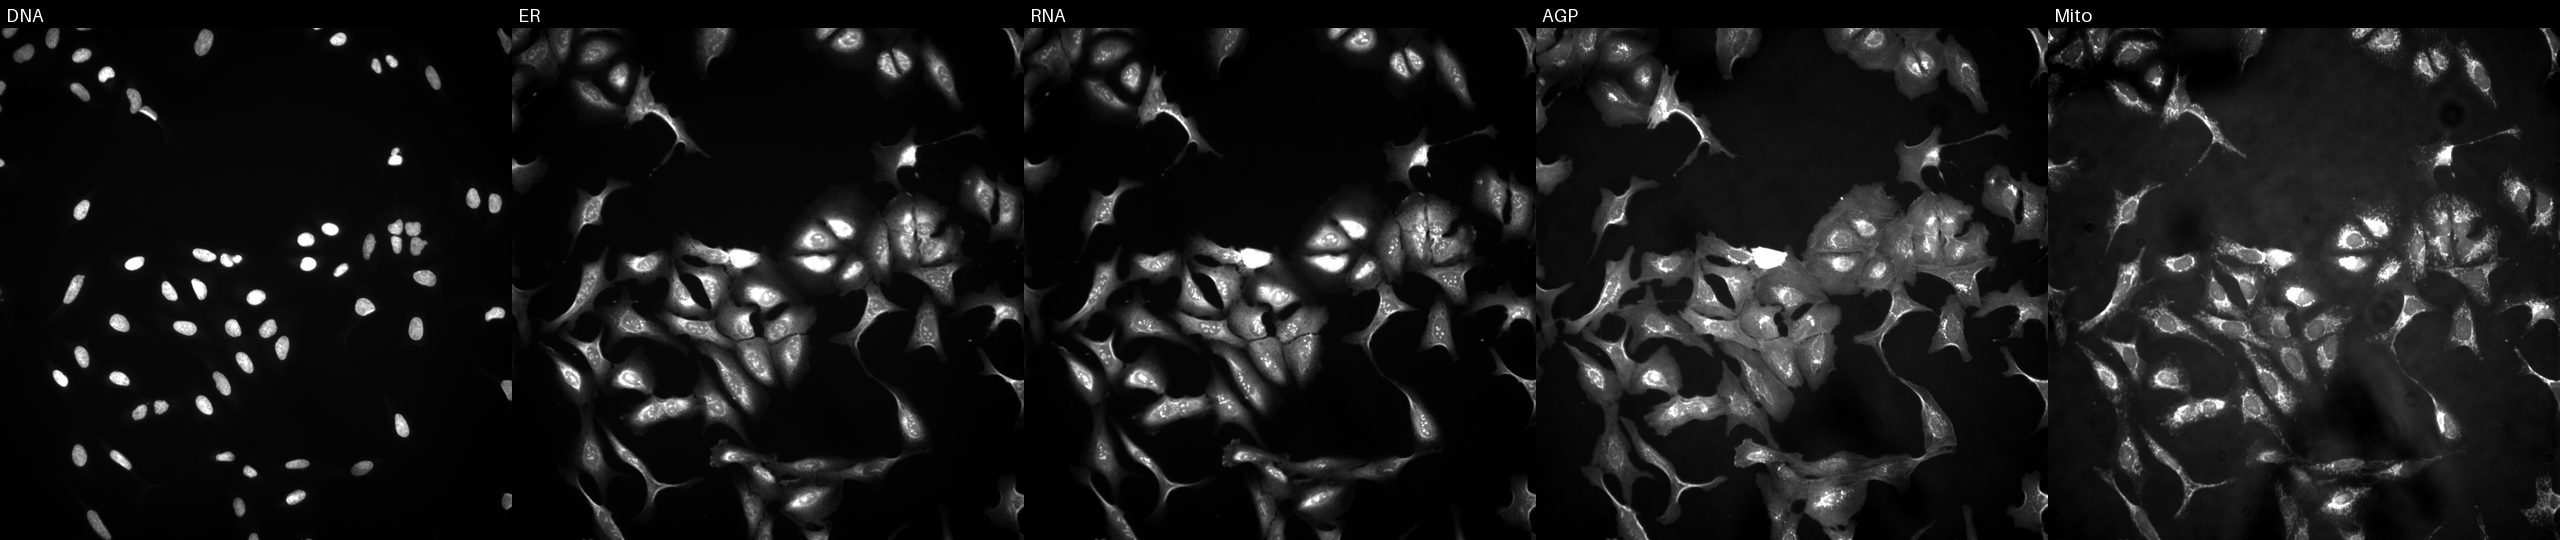
U2OS cells, Cell Painting assay, transduced with an ORF construct for SAYSD1 (JUMP id JCP2022_903430). Panels show, left to right, DNA (nuclei); ER (endoplasmic reticulum); RNA (nucleoli and cytoplasmic RNA); AGP (actin cytoskeleton, Golgi, and plasma membrane); Mito (mitochondria). Each panel is percentile-stretched 16-bit fluorescence.